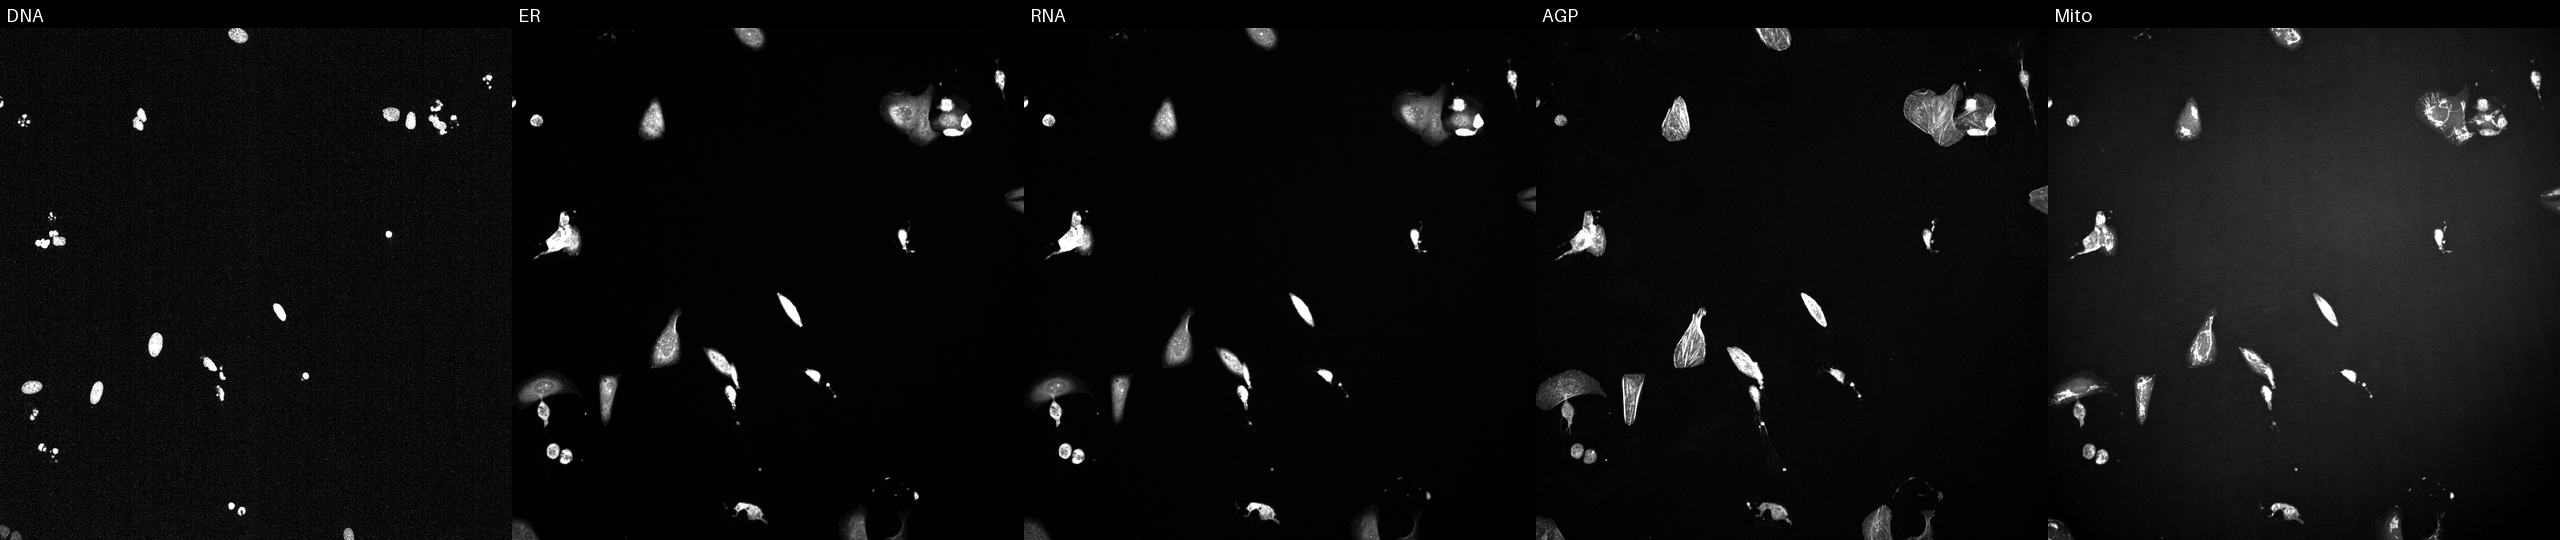
Five-channel Cell Painting image of U2OS cells treated with a small-molecule compound (InChIKey RVAQIUULWULRNW-UHFFFAOYSA-N). Panels show, left to right, Hoechst 33342, concanavalin A, SYTO 14, phalloidin and WGA, MitoTracker. Source 2, plate 1053599503, well L22.